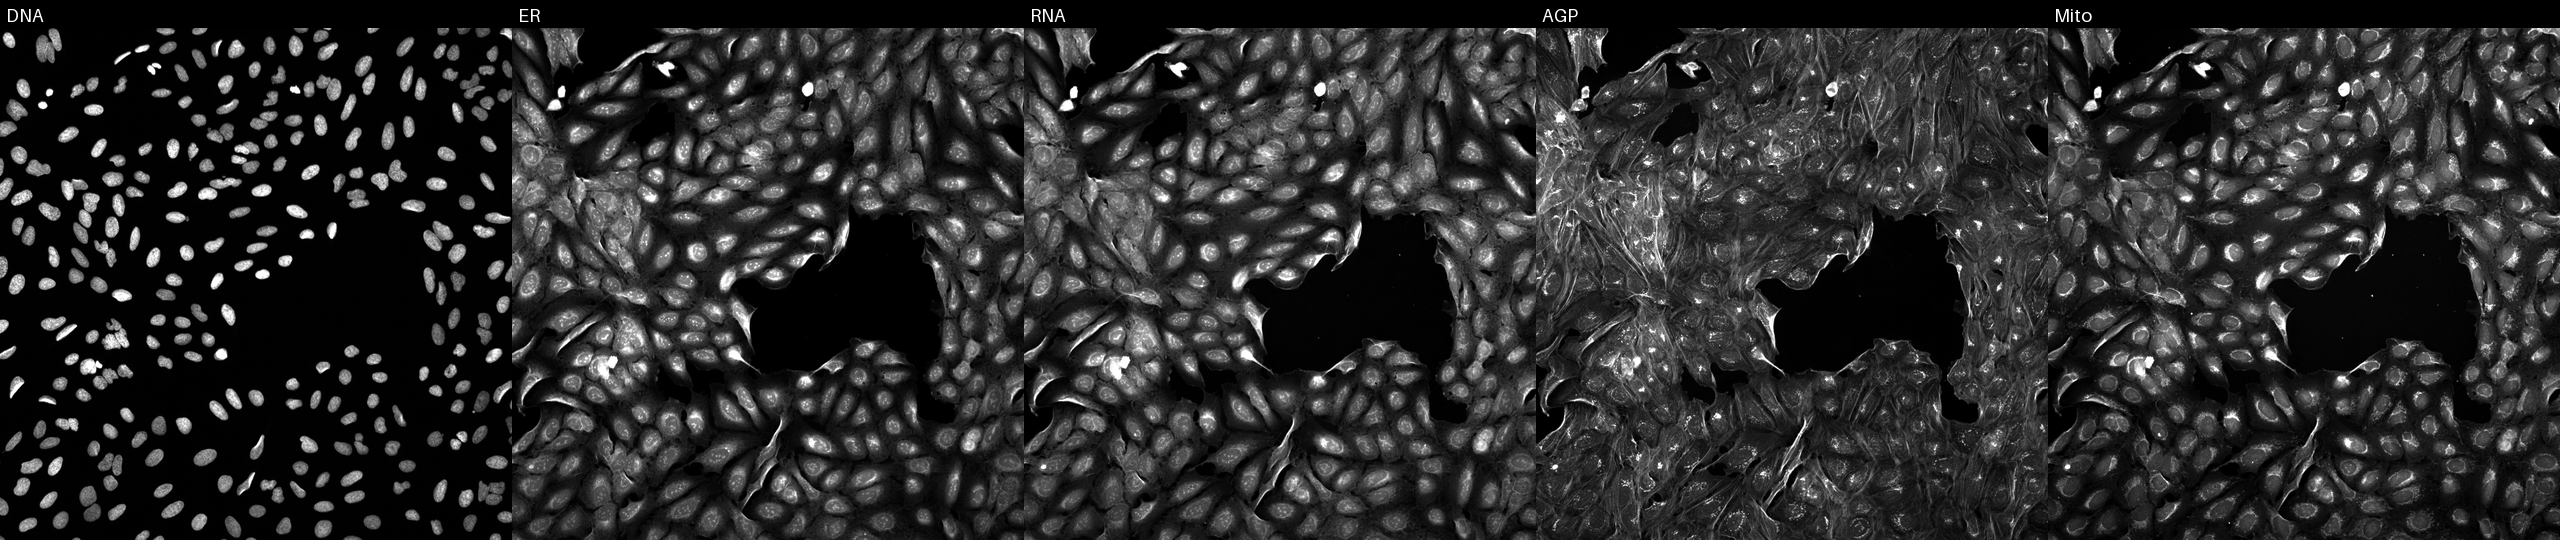
U2OS cells, Cell Painting assay, treated with DMSO vehicle only (negative control). Panels show, left to right, Hoechst 33342, concanavalin A, SYTO 14, phalloidin and WGA, MitoTracker. Each panel is percentile-stretched 16-bit fluorescence.